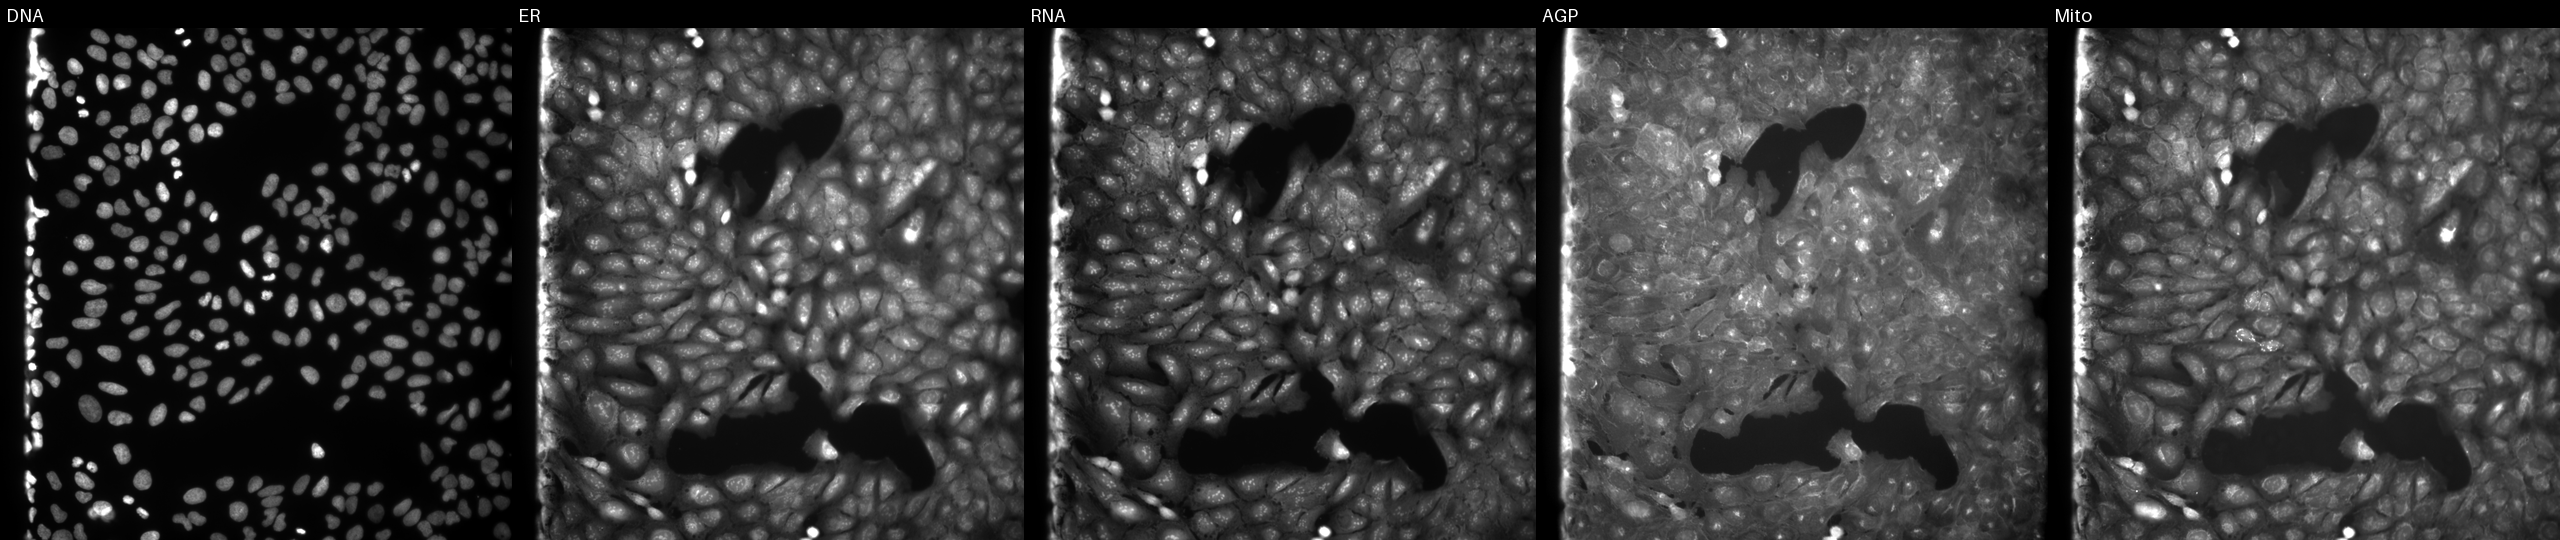
This image strip shows the five Cell Painting channels for a single field of U2OS cells treated with a small-molecule compound (InChIKey GNVMAYLULBCWMI-UHFFFAOYSA-N) [SMILES: Cc1cc(OC(=O)c2ccco2)c2c3c(c(=O)oc2c1)CCC3] (JUMP id JCP2022_026668). Panels show, left to right, DNA (nuclei); ER (endoplasmic reticulum); RNA (nucleoli and cytoplasmic RNA); AGP (actin cytoskeleton, Golgi, and plasma membrane); Mito (mitochondria).